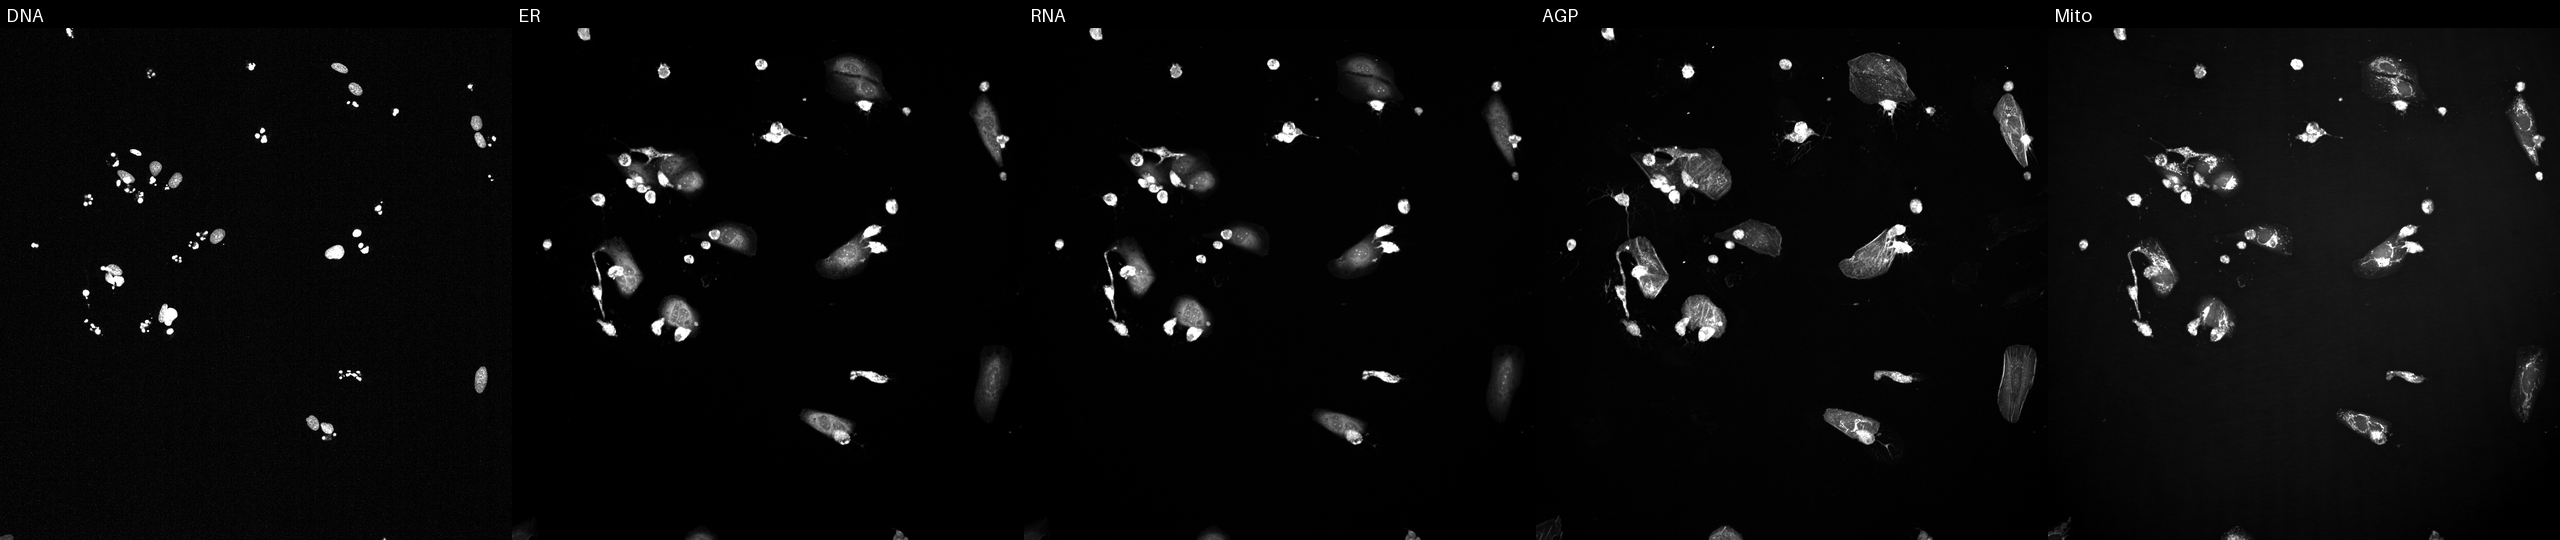
High-content fluorescence microscopy (Cell Painting). Cell line: U2OS. Perturbation: perturbed with a small-molecule compound (JUMP id JCP2022_080920). Channels (left→right): Hoechst 33342, concanavalin A, SYTO 14, phalloidin and WGA, MitoTracker. Source 2, plate 1053600674, well L22.